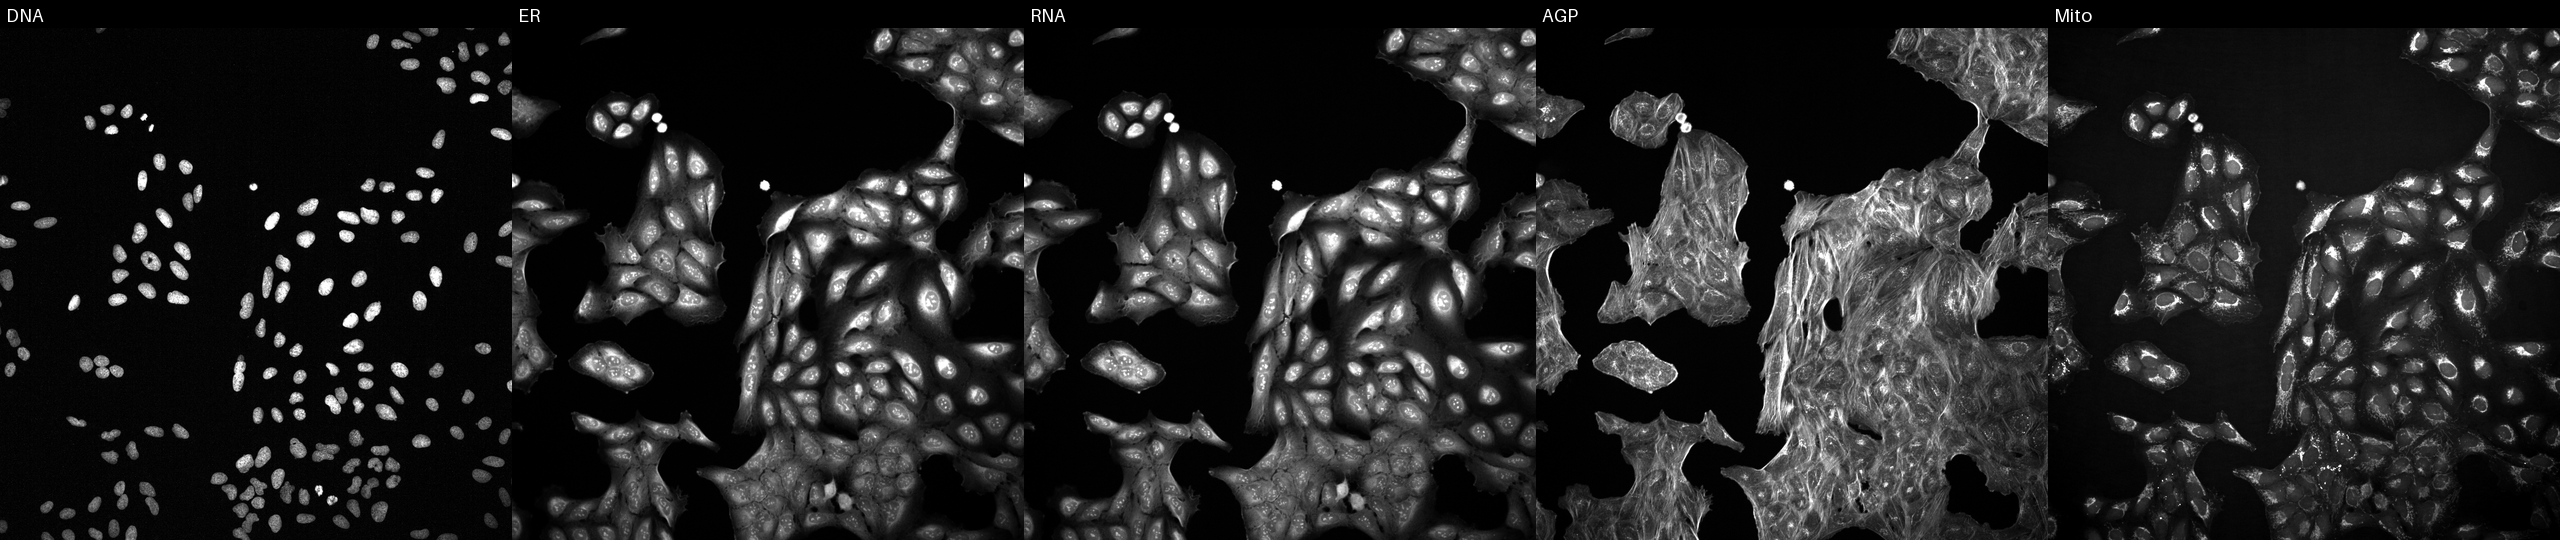
Channels (left→right): Hoechst 33342, concanavalin A, SYTO 14, phalloidin and WGA, MitoTracker. U2OS osteosarcoma cells with an unidentified perturbation (not annotated in JUMP metadata). Cell Painting assay, JUMP-CP dataset. Source 2, plate 1053601756, well L16.